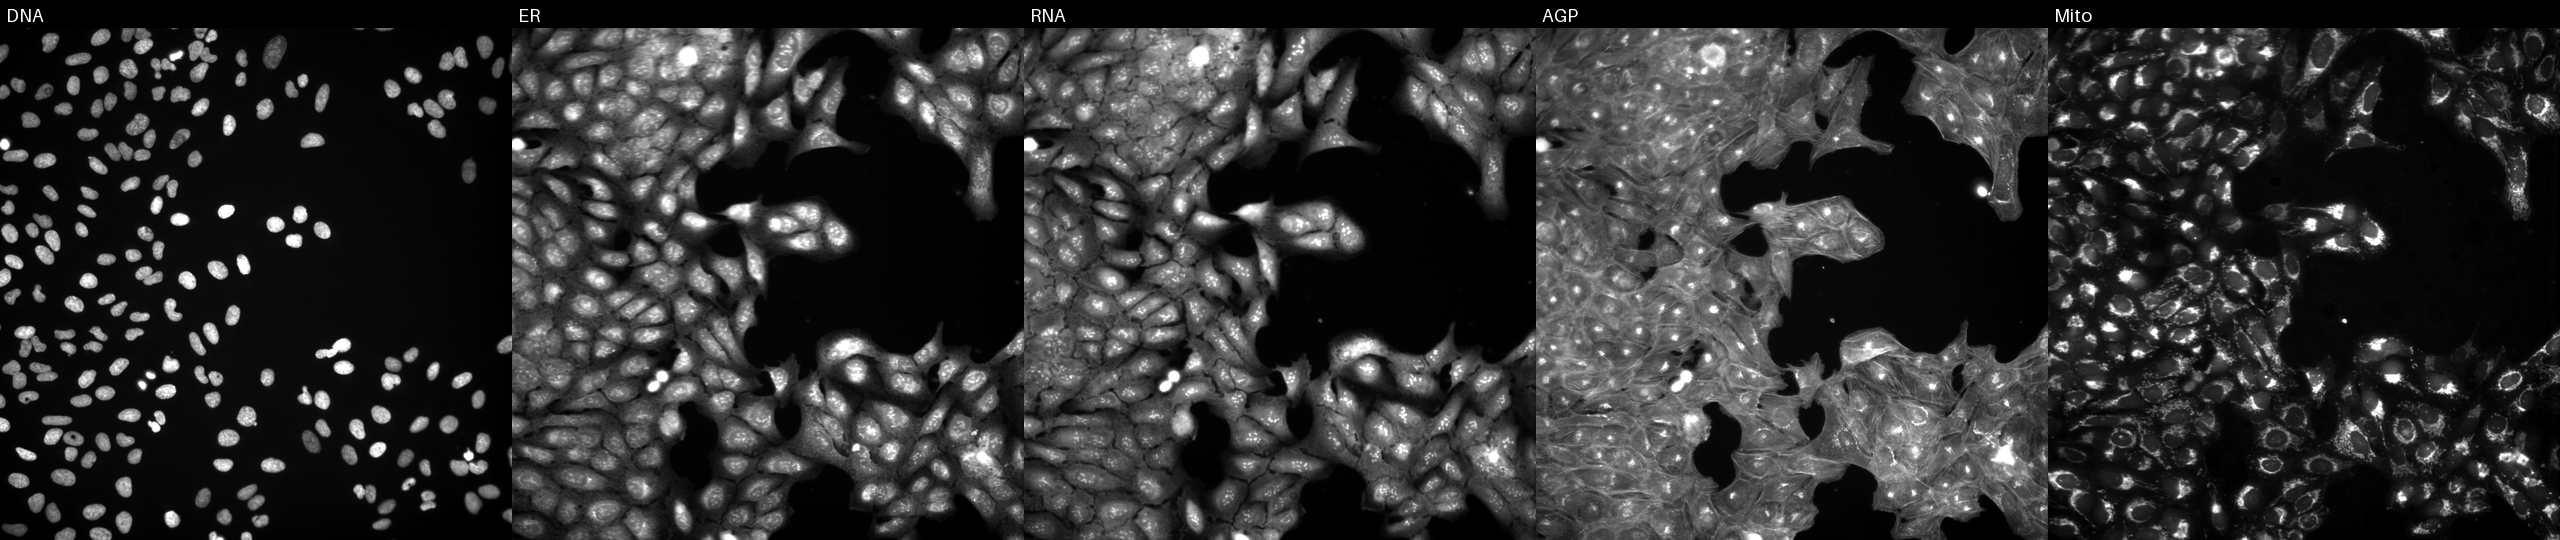
U2OS cells, Cell Painting assay, exposed to DMSO alone as a negative control (JUMP id JCP2022_033924). Panels show, left to right, Hoechst 33342, concanavalin A, SYTO 14, phalloidin and WGA, MitoTracker. Each panel is percentile-stretched 16-bit fluorescence. Source 3, plate JCPQC051, well G03.